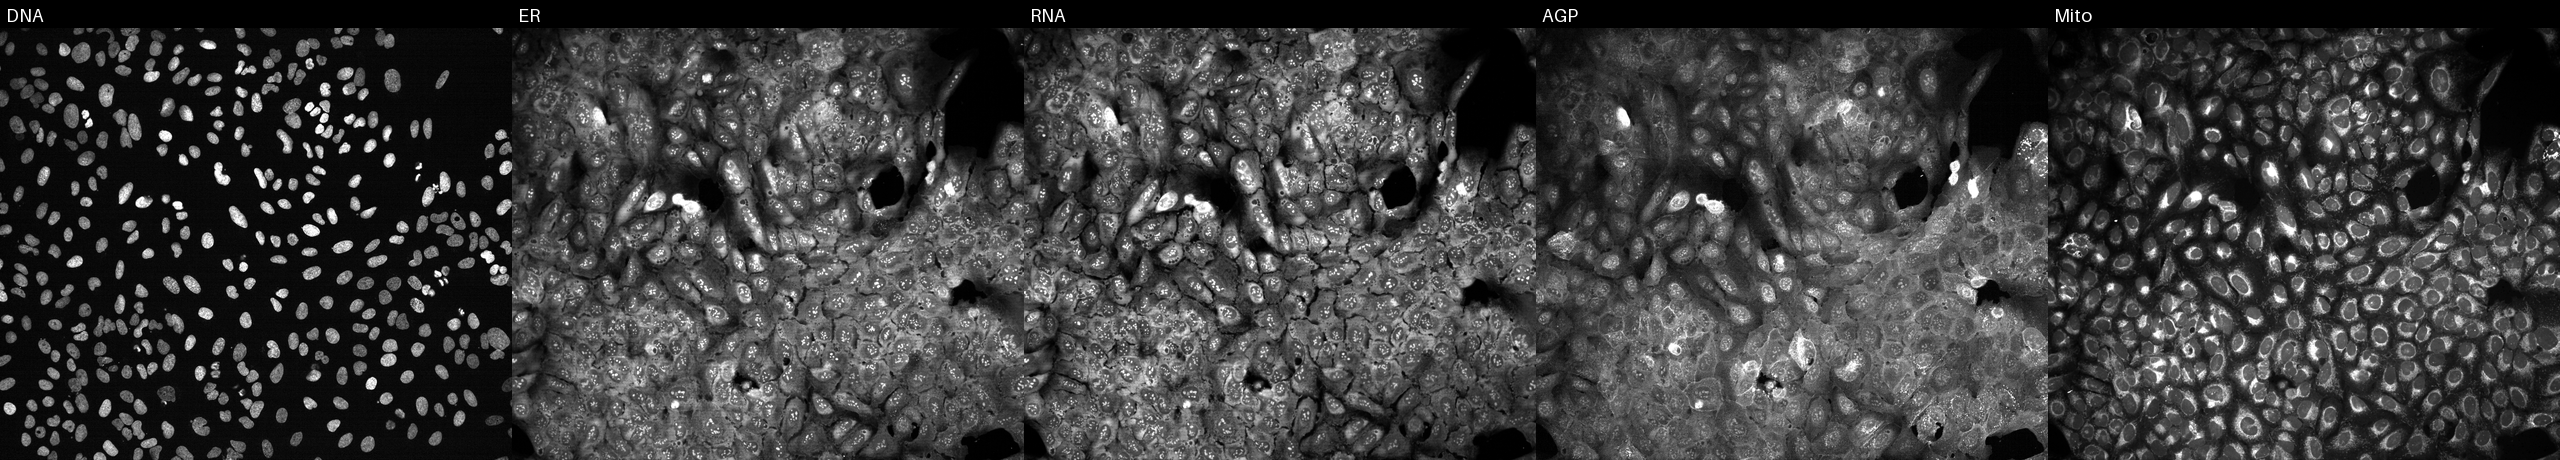
Five-channel Cell Painting image of U2OS cells following CRISPR knockout of TMED1. Panels show, left to right, DNA (nuclei); ER (endoplasmic reticulum); RNA (nucleoli and cytoplasmic RNA); AGP (actin cytoskeleton, Golgi, and plasma membrane); Mito (mitochondria). Source 13, plate CP-CC9-R4-04, well O17.